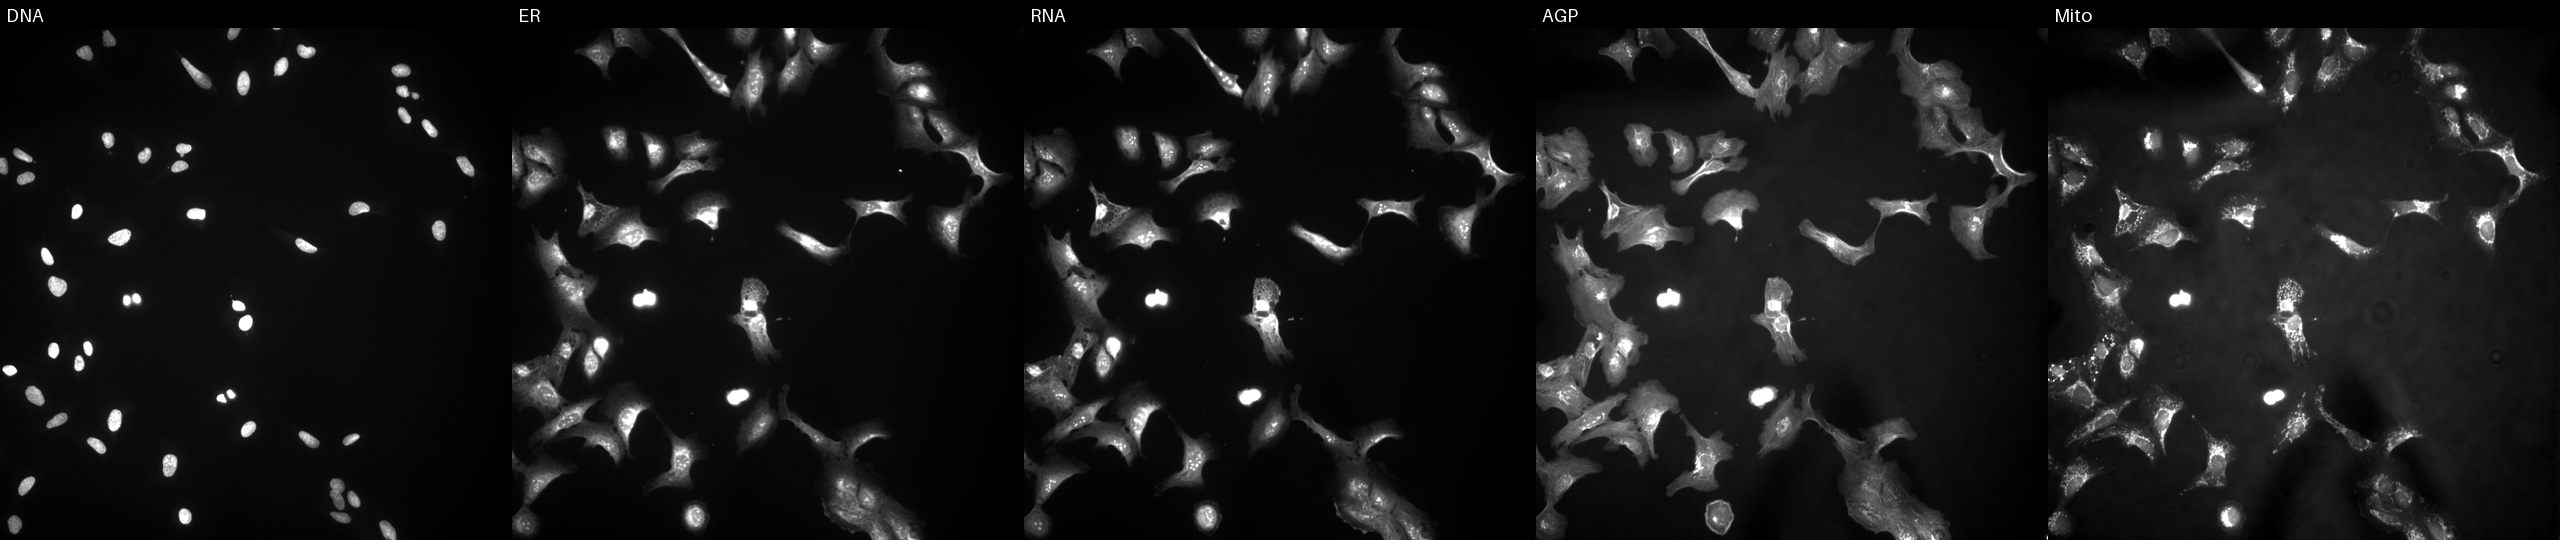
The five panels, left to right, show DNA (nuclei); ER (endoplasmic reticulum); RNA (nucleoli and cytoplasmic RNA); AGP (actin cytoskeleton, Golgi, and plasma membrane); Mito (mitochondria). U2OS osteosarcoma cells overexpressing TM7SF2 via ORF transduction. Cell Painting assay, JUMP-CP dataset. Source 4, plate BR00123506, well L06.